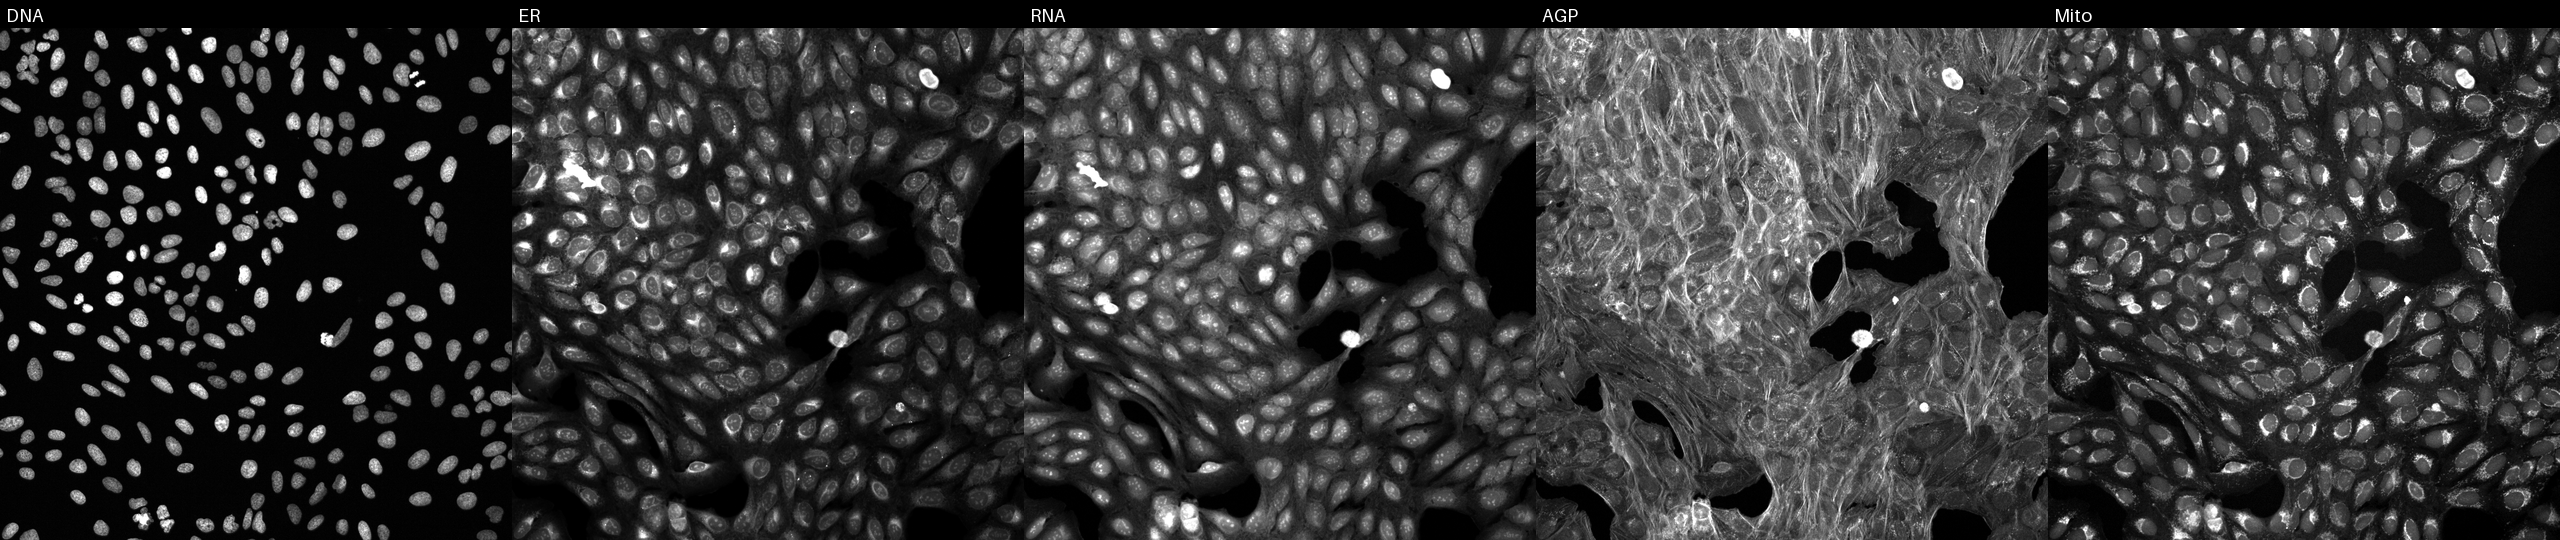
U2OS cells, Cell Painting assay, treated with a small-molecule compound (InChIKey UIEATEWHFDRYRU-UHFFFAOYSA-N) [SMILES: CC(C)COCC(CN(Cc1ccccc1)c1ccccc1)N1CCCC1]. From left to right: Hoechst 33342, concanavalin A, SYTO 14, phalloidin and WGA, MitoTracker. Each panel is percentile-stretched 16-bit fluorescence. Source 6, plate 110000294901, well G07.